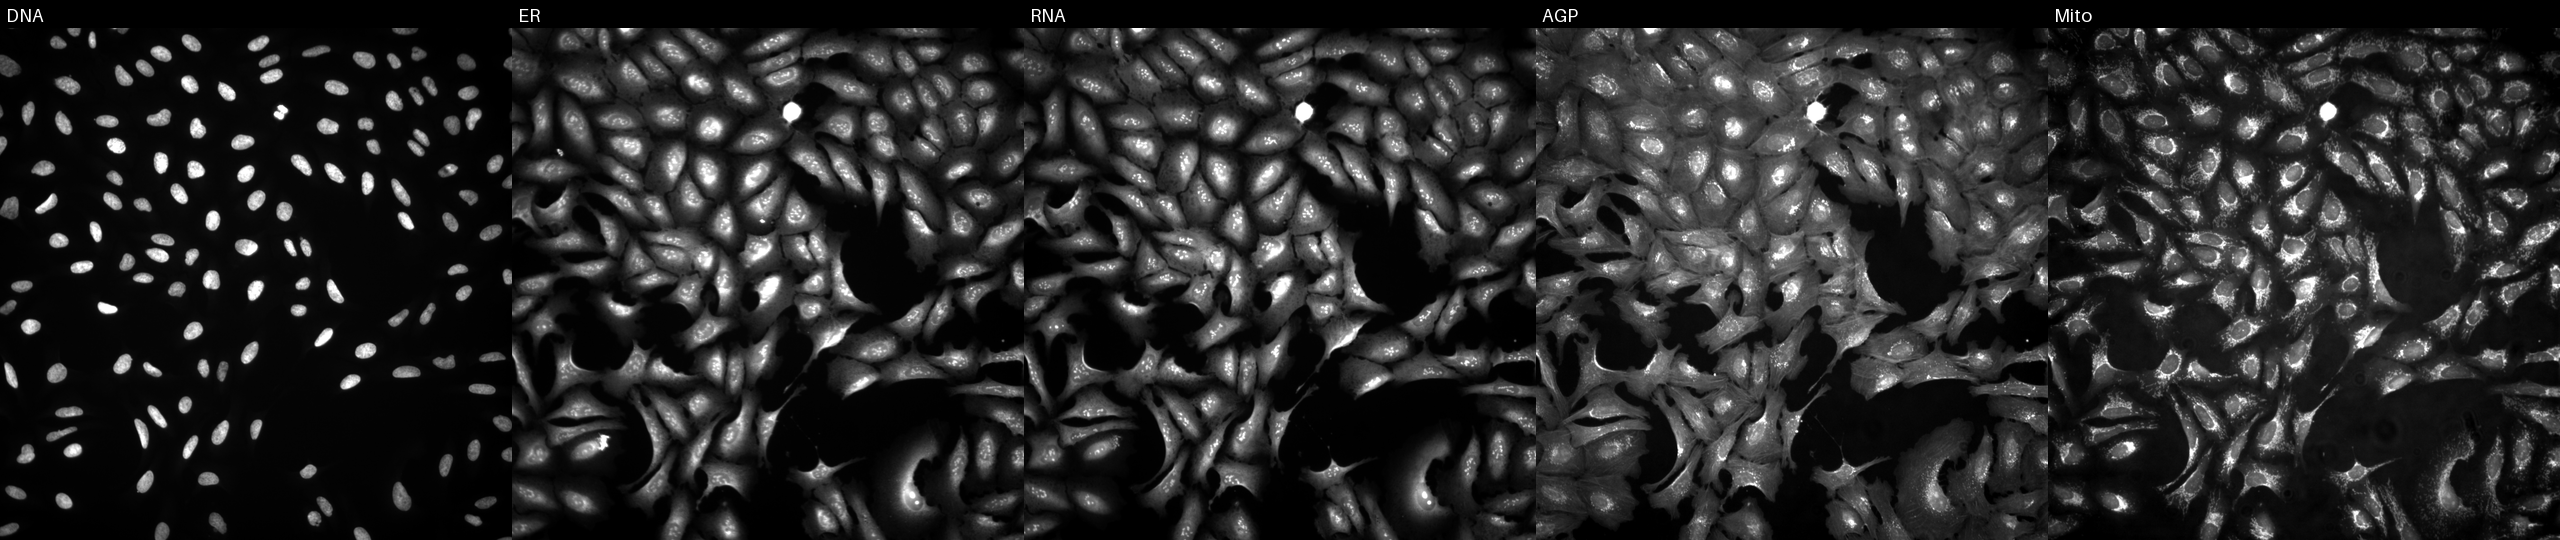
Five-channel Cell Painting image of U2OS cells transduced with an ORF construct for RPS15A. From left to right: DNA, ER, RNA, AGP, and Mito.